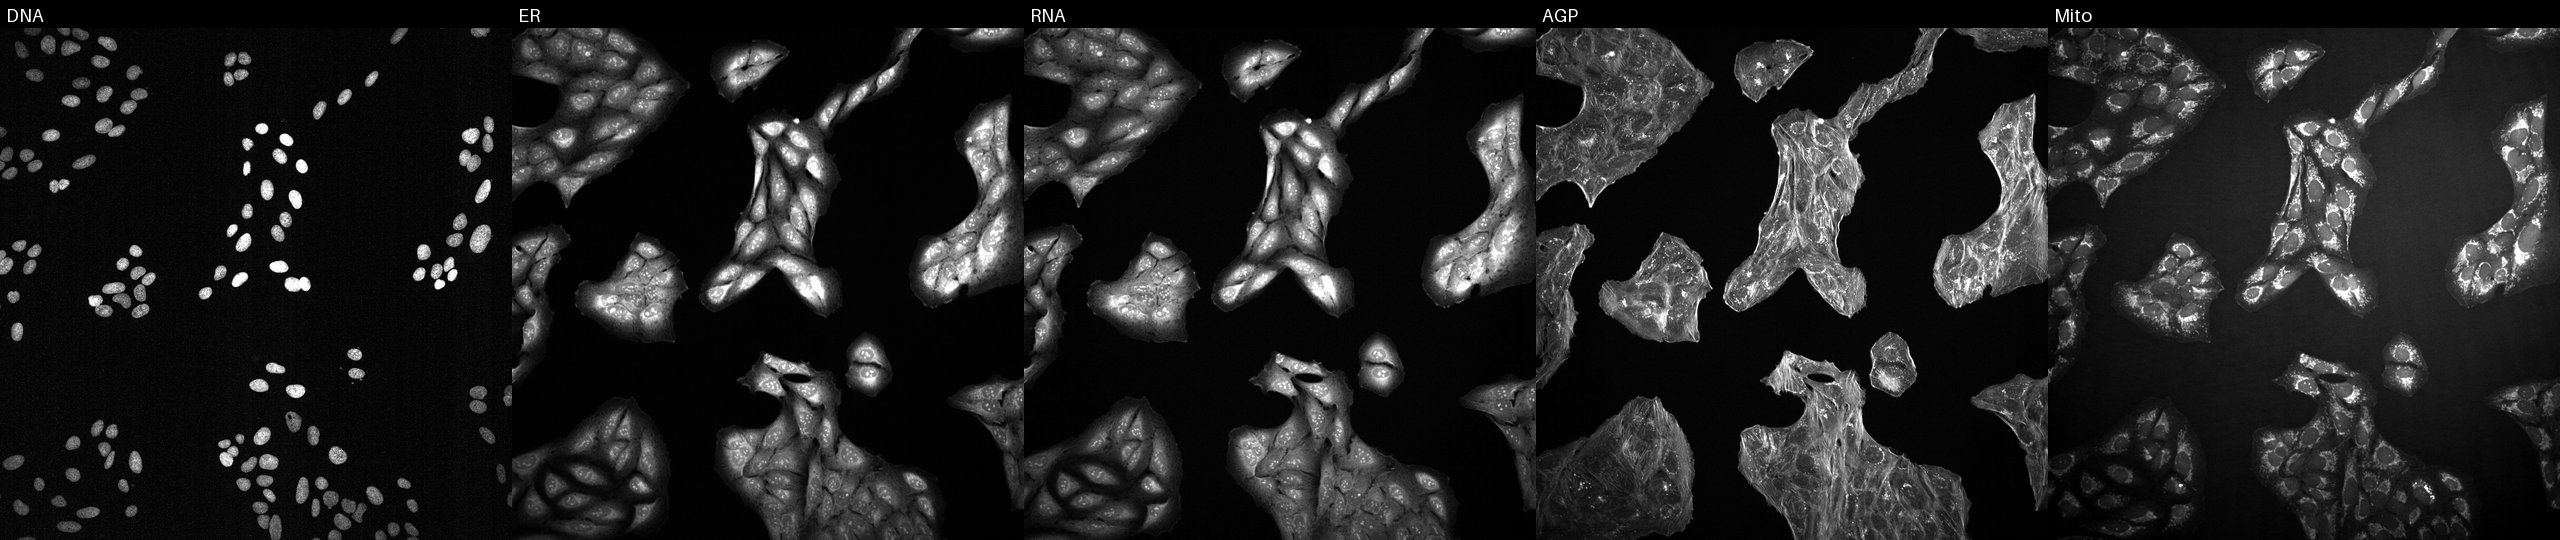
High-content fluorescence microscopy (Cell Painting). Cell line: U2OS. Perturbation: exposed to a small-molecule compound. From left to right: DNA, ER, RNA, AGP, and Mito.